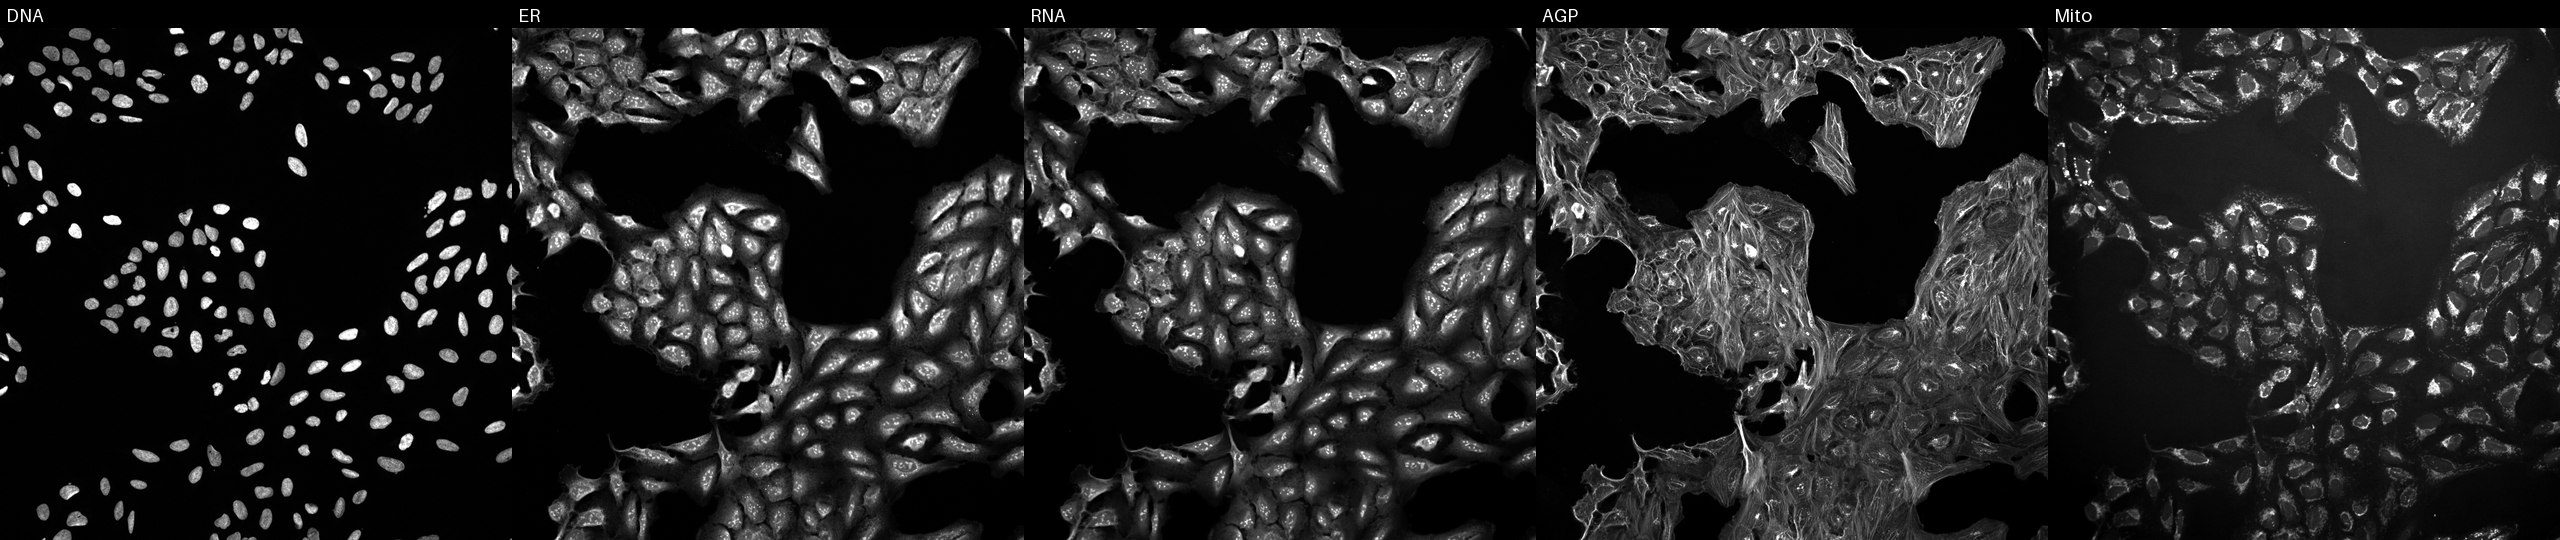
High-content fluorescence microscopy (Cell Painting). Cell line: U2OS. Perturbation: treated with a small-molecule compound (JUMP id JCP2022_050338). Panels show, left to right, Hoechst 33342, concanavalin A, SYTO 14, phalloidin and WGA, MitoTracker. Source 10, plate Dest210726-160150, well I08.